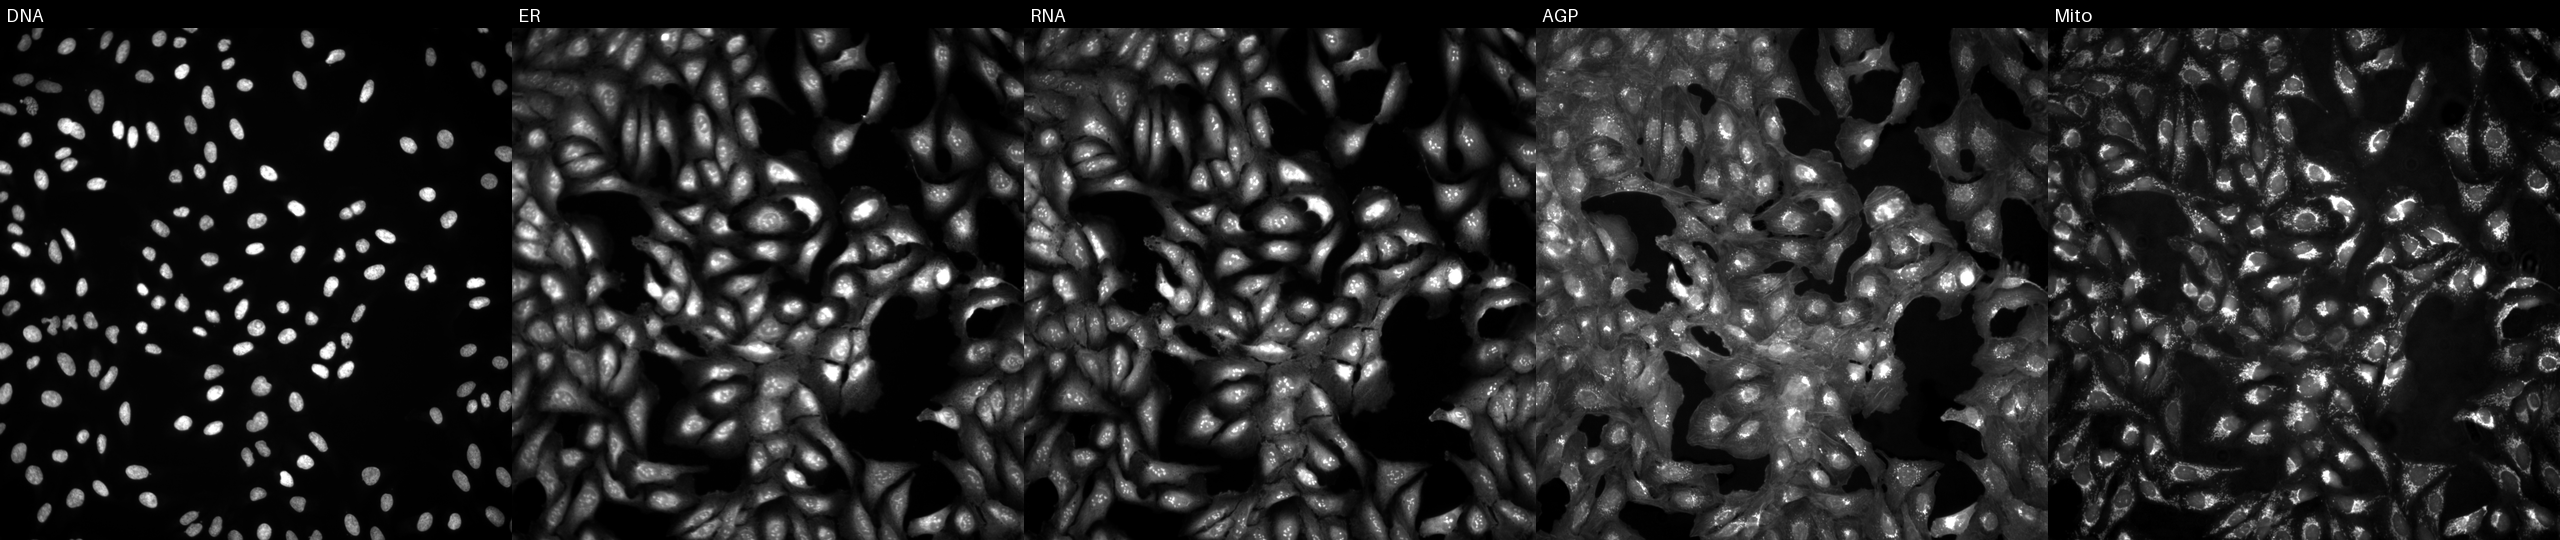
Channels (left→right): Hoechst 33342, concanavalin A, SYTO 14, phalloidin and WGA, MitoTracker. U2OS osteosarcoma cells untreated (empty-well control) (JUMP id JCP2022_999999). Cell Painting assay, JUMP-CP dataset.